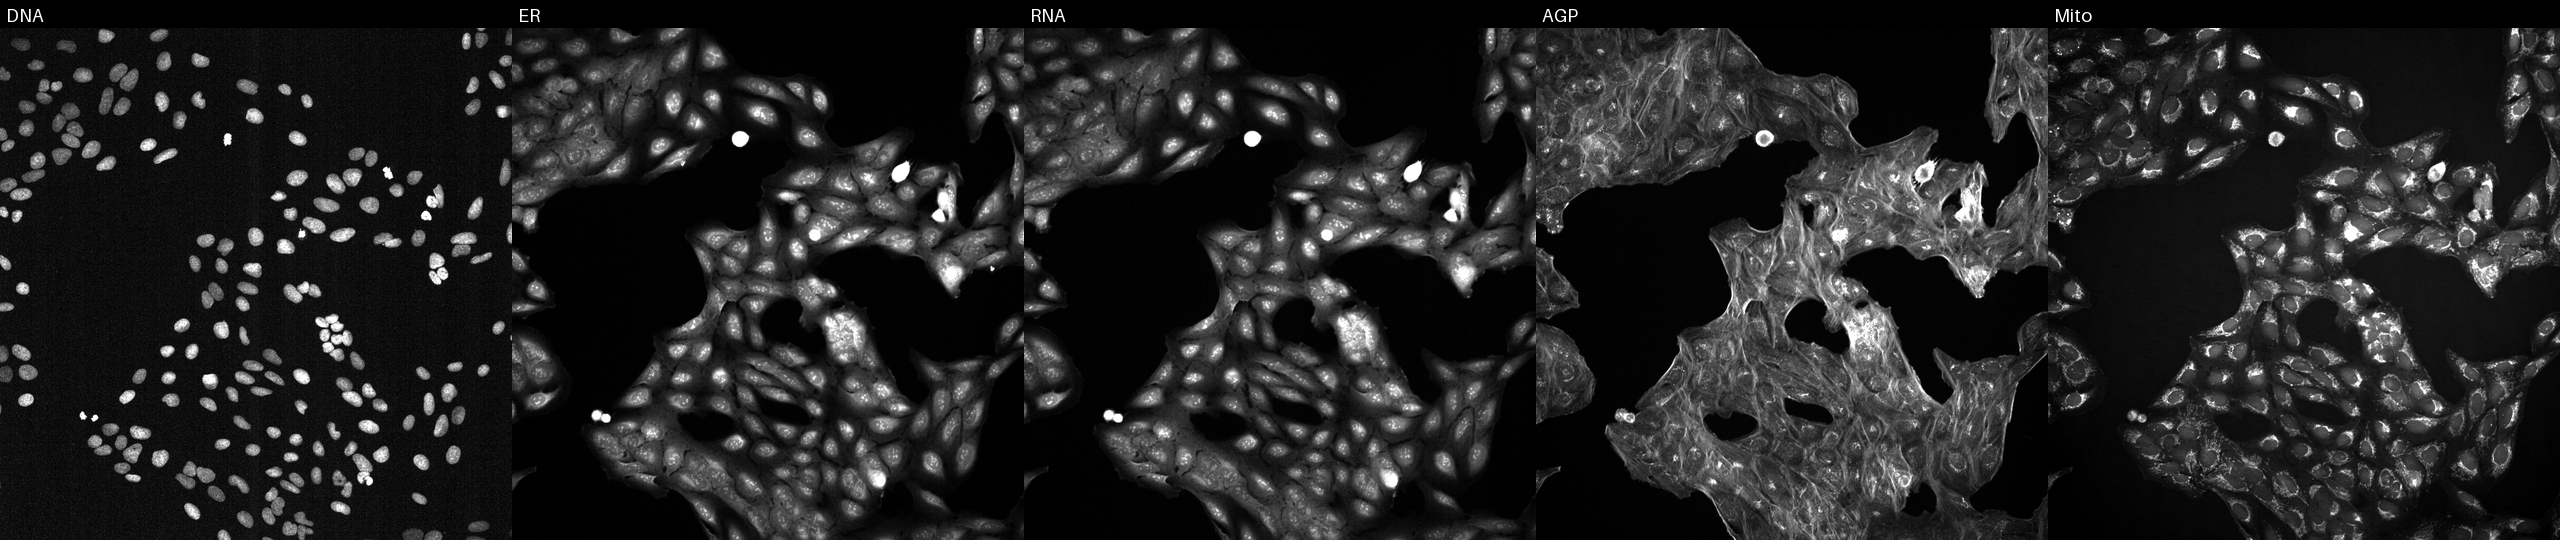
This image strip shows the five Cell Painting channels for a single field of U2OS cells exposed to DMSO alone as a negative control (JUMP id JCP2022_033924). Channels (left→right): DNA, ER, RNA, AGP, and Mito.